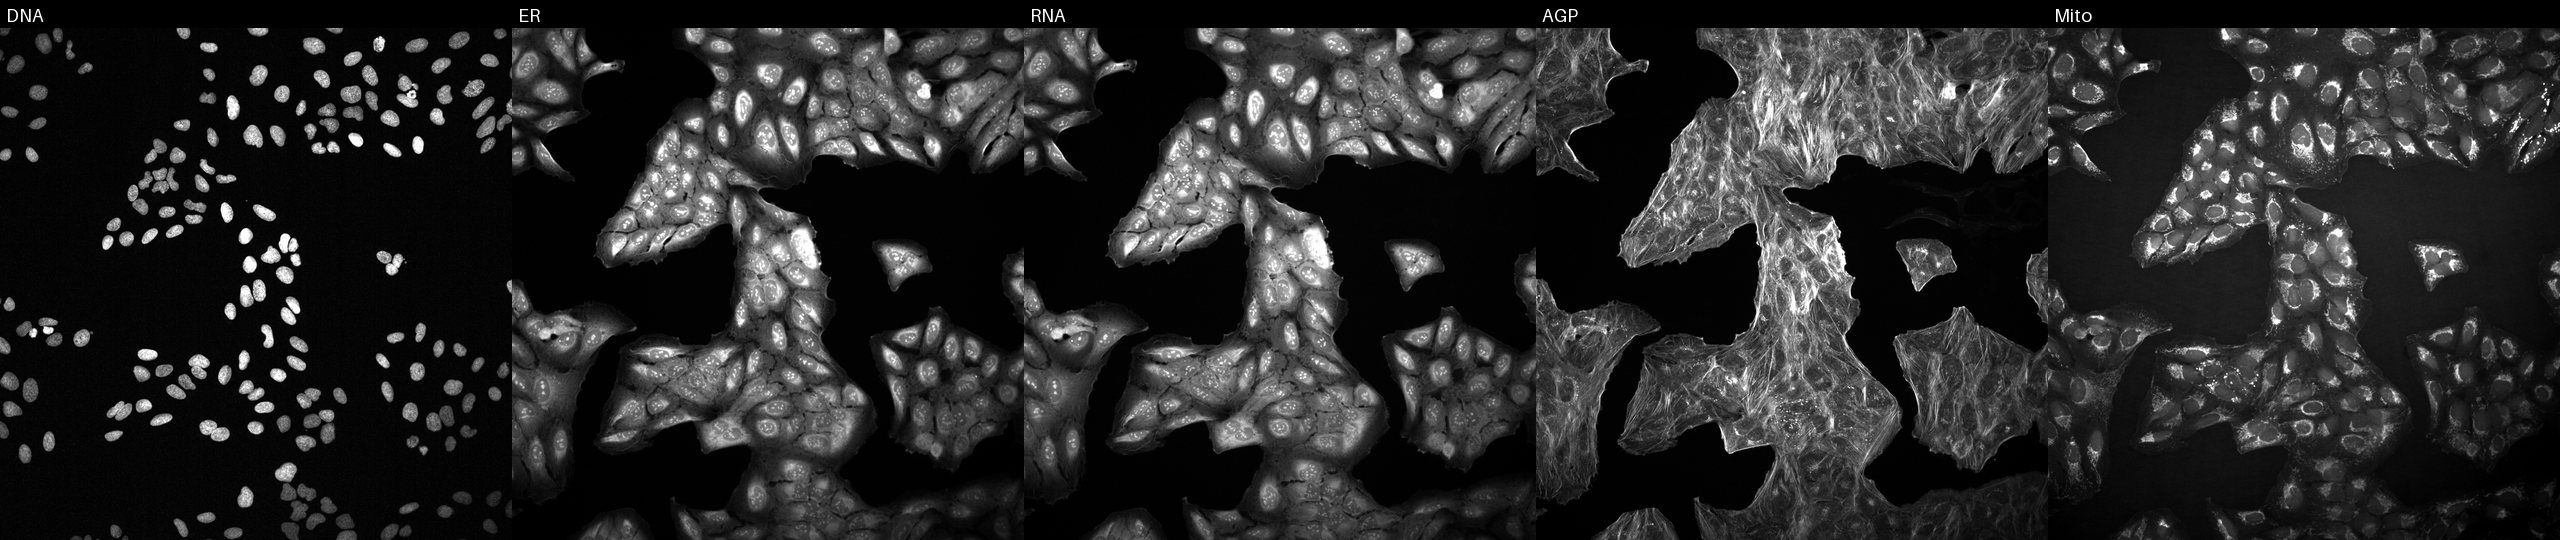
U2OS cells, Cell Painting assay, with an unidentified perturbation (not annotated in JUMP metadata). The five panels, left to right, show Hoechst 33342, concanavalin A, SYTO 14, phalloidin and WGA, MitoTracker. Each panel is percentile-stretched 16-bit fluorescence.